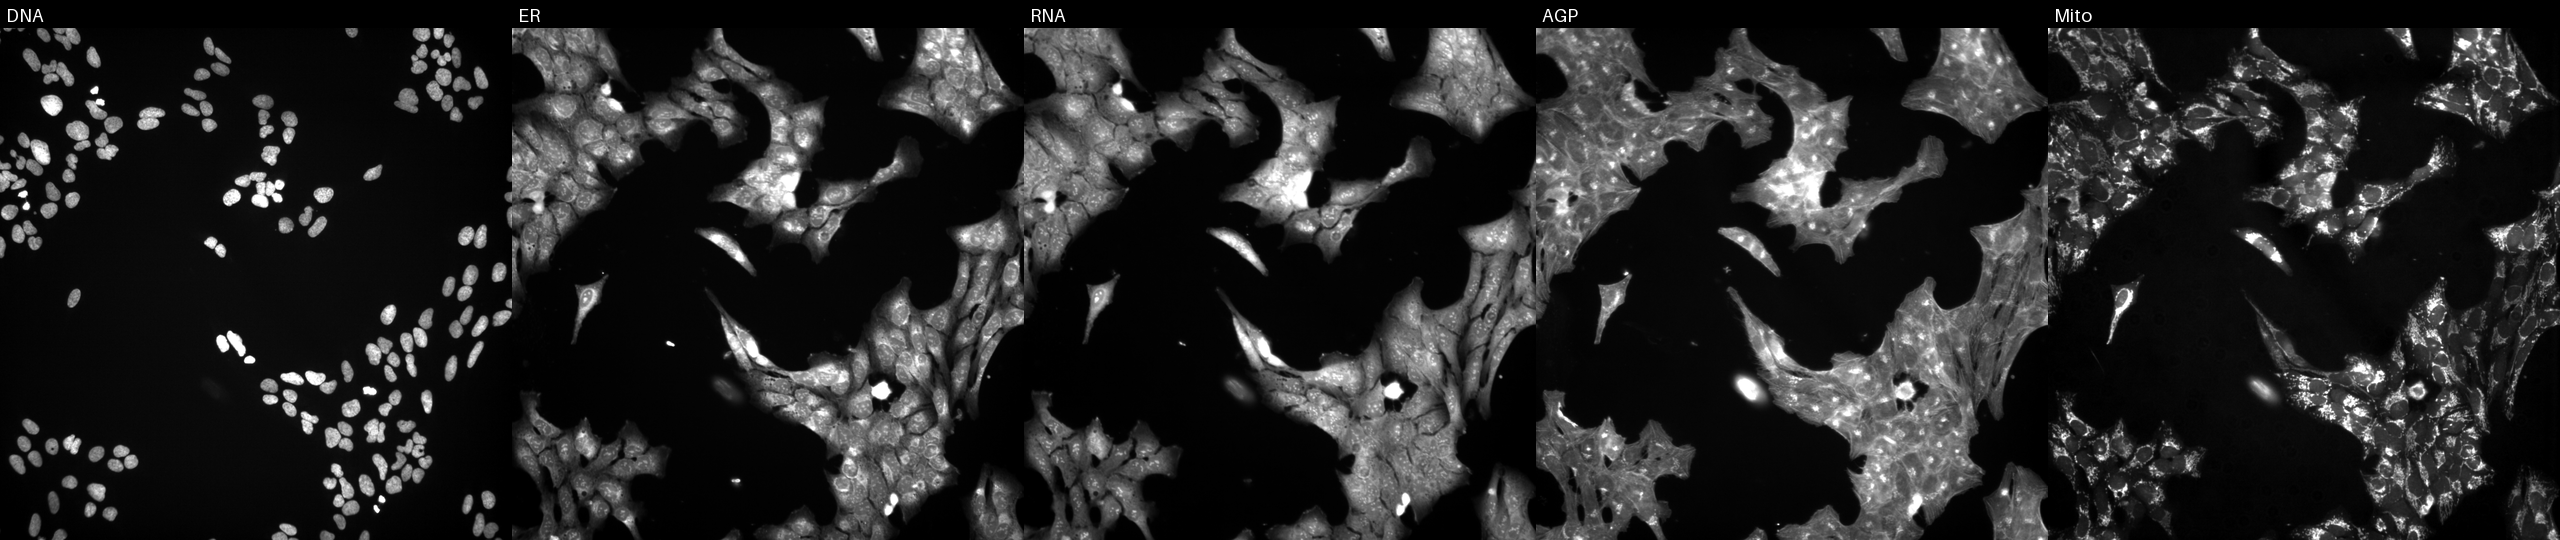
Channels (left→right): DNA, ER, RNA, AGP, and Mito. U2OS osteosarcoma cells exposed to a small-molecule compound. Cell Painting assay, JUMP-CP dataset.